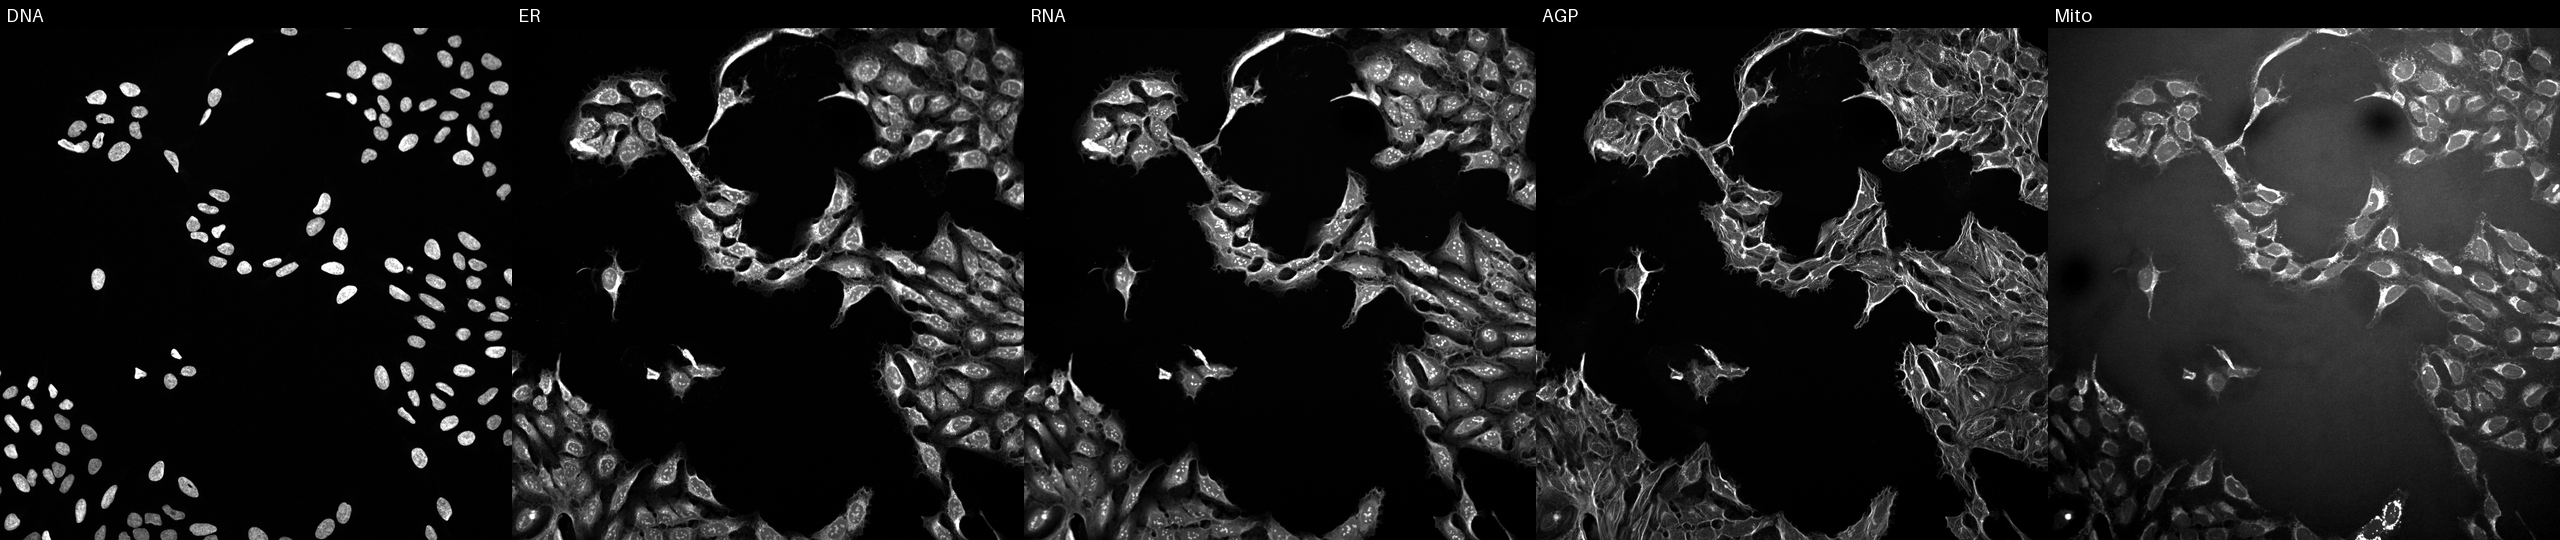
JUMP Cell Painting — TARGET2 plate. U2OS cells exposed to DMSO alone as a negative control (JUMP id JCP2022_033924). Channels (left→right): DNA, ER, RNA, AGP, and Mito.